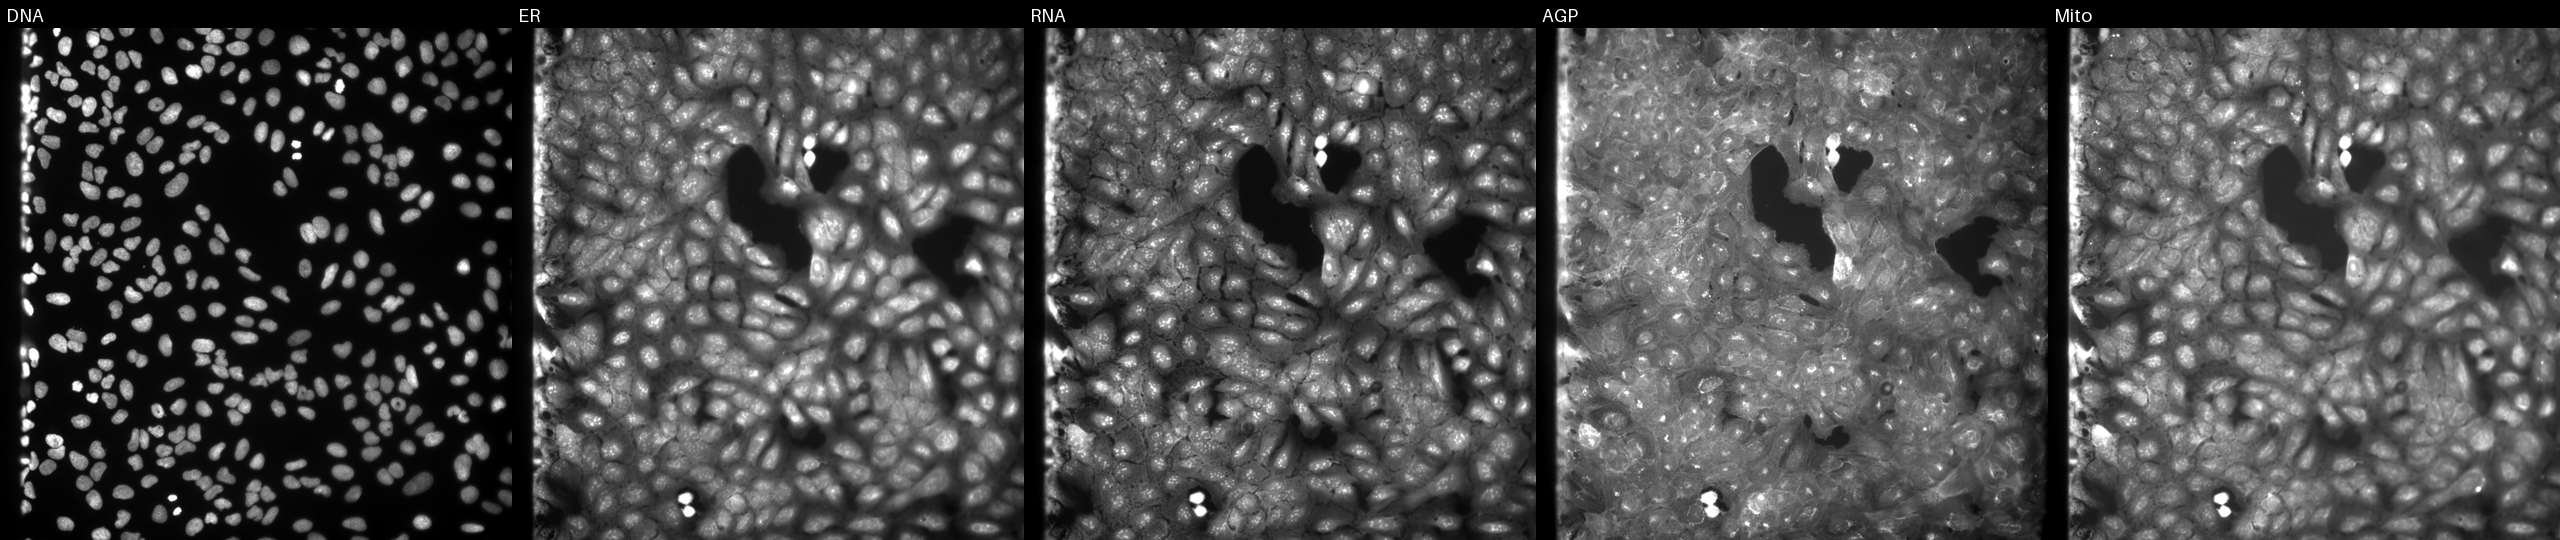
This image strip shows the five Cell Painting channels for a single field of U2OS cells exposed to a small-molecule compound (JUMP id JCP2022_114515). The five panels, left to right, show DNA (nuclei); ER (endoplasmic reticulum); RNA (nucleoli and cytoplasmic RNA); AGP (actin cytoskeleton, Golgi, and plasma membrane); Mito (mitochondria). Source 9, plate GR00003381, well F07.